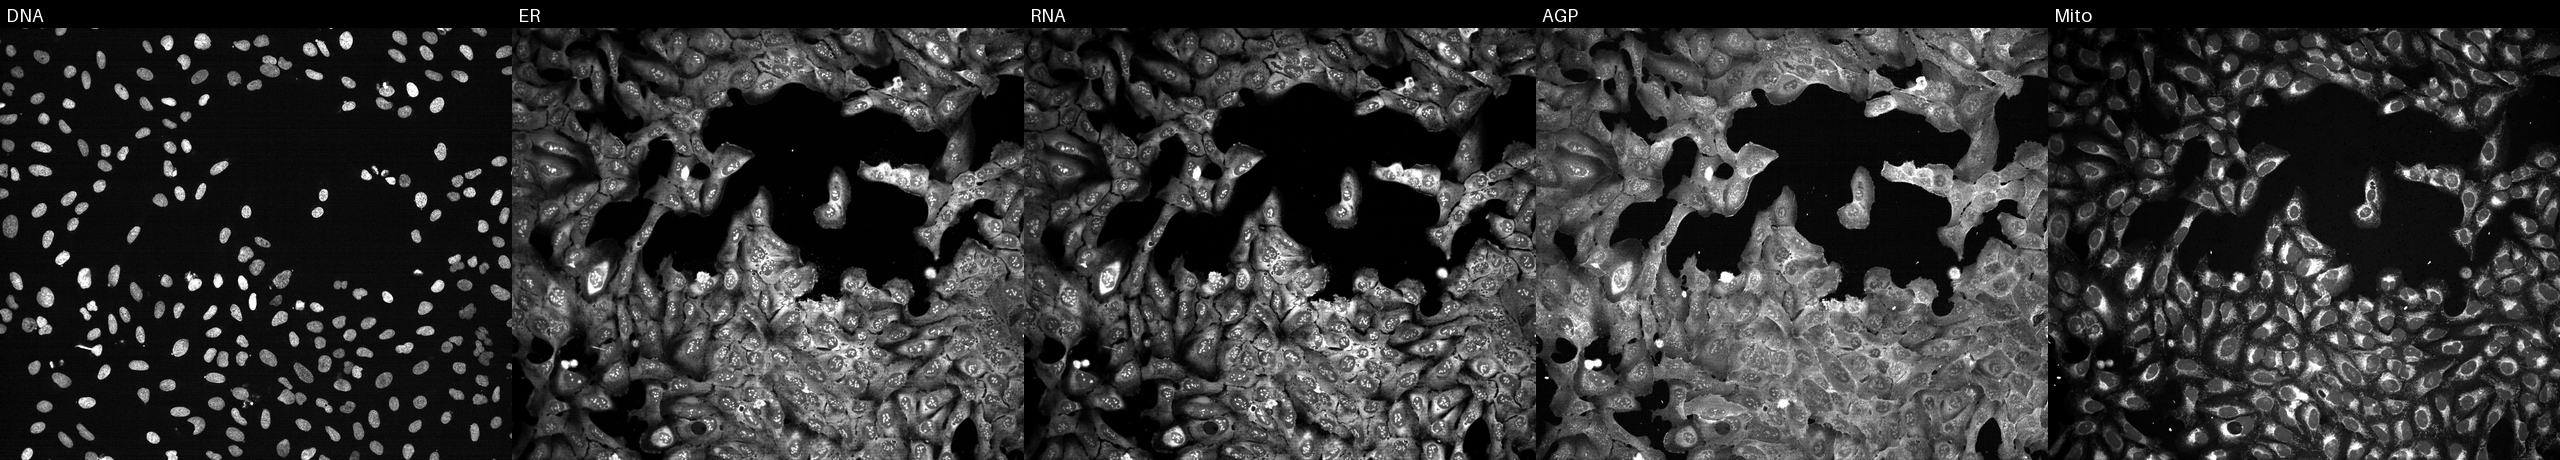
Channels (left→right): DNA, ER, RNA, AGP, and Mito. U2OS osteosarcoma cells following CRISPR knockout of DGAT2. Cell Painting assay, JUMP-CP dataset. Source 13, plate CP-CC9-R3-02, well K17.